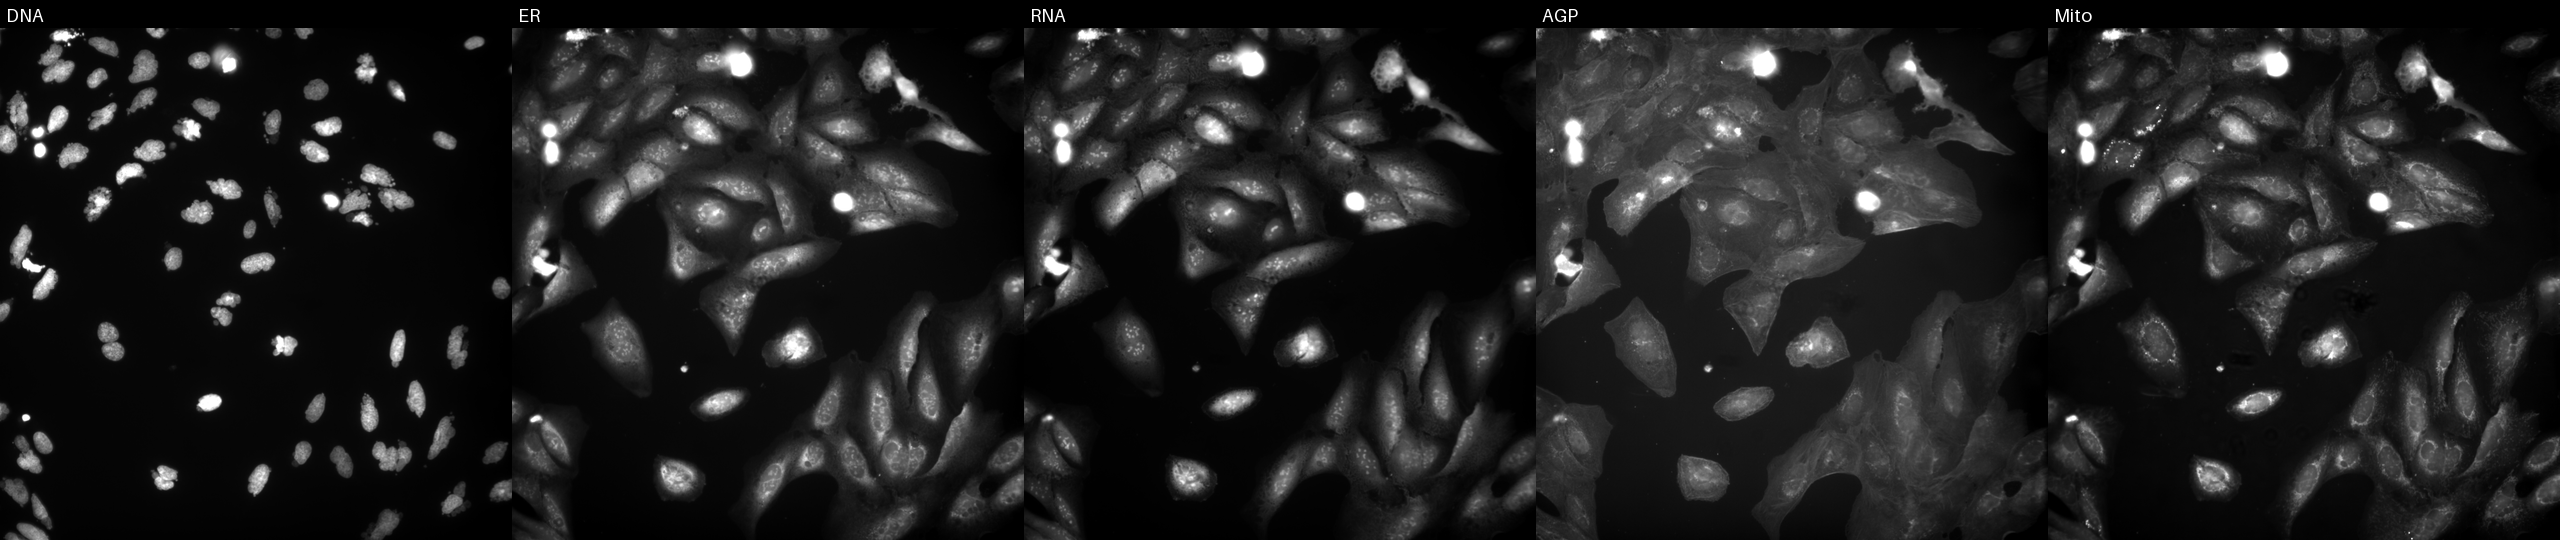
This image strip shows the five Cell Painting channels for a single field of U2OS cells treated with AMG900 (positive-control compound). From left to right: Hoechst 33342, concanavalin A, SYTO 14, phalloidin and WGA, MitoTracker.